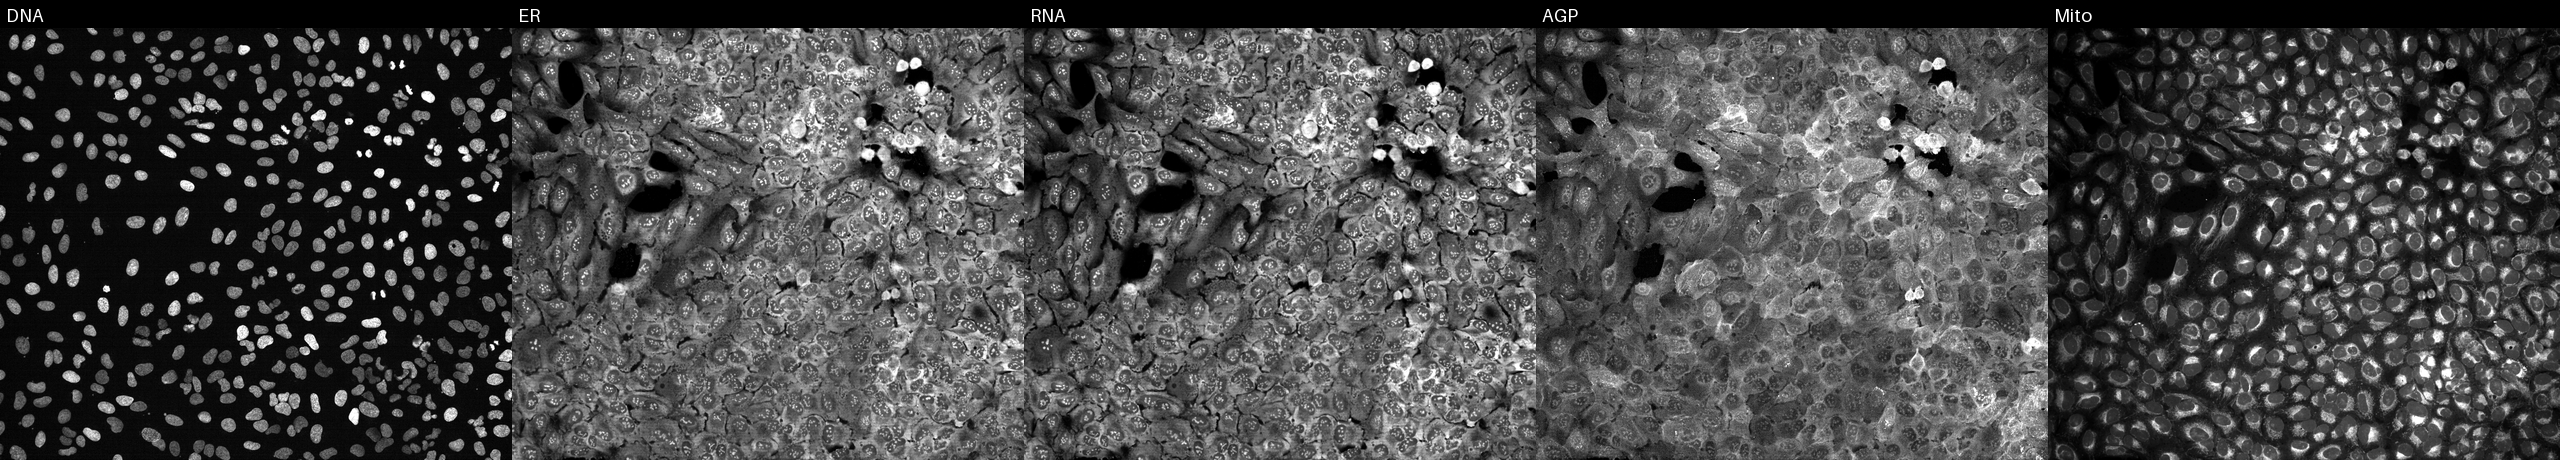
High-content fluorescence microscopy (Cell Painting). Cell line: U2OS. Perturbation: CRISPR-edited to disrupt ATP6V1C2 (JUMP id JCP2022_800737). From left to right: DNA (nuclei); ER (endoplasmic reticulum); RNA (nucleoli and cytoplasmic RNA); AGP (actin cytoskeleton, Golgi, and plasma membrane); Mito (mitochondria).